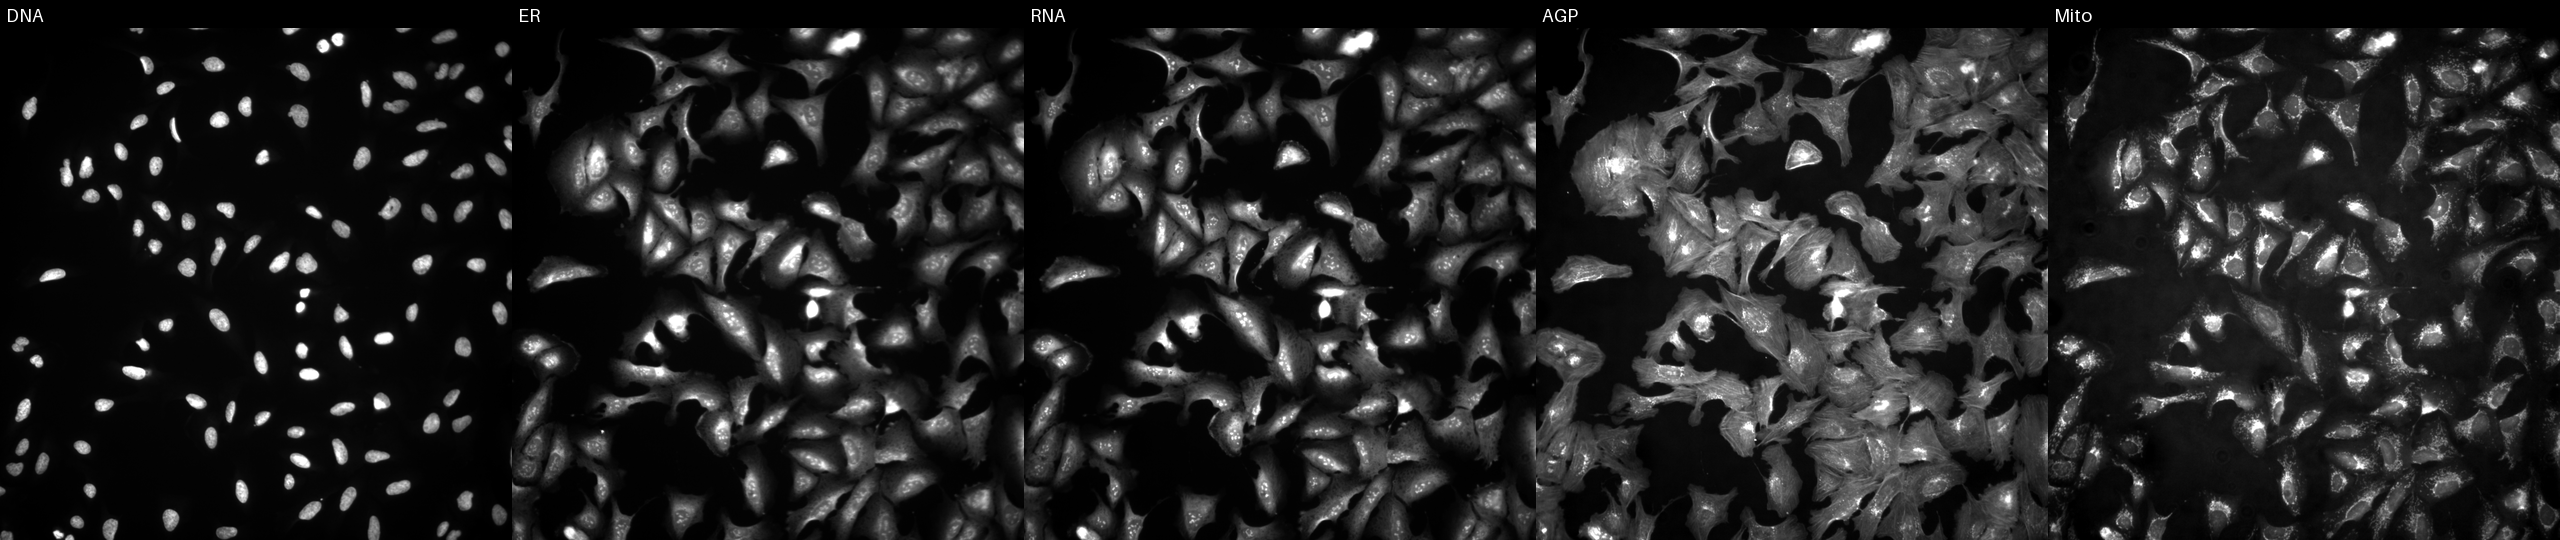
Five-channel Cell Painting image of U2OS cells with C18orf21 overexpressed (ORF) (JUMP id JCP2022_911883). The five panels, left to right, show DNA, ER, RNA, AGP, and Mito. Source 4, plate BR00124784, well H24.